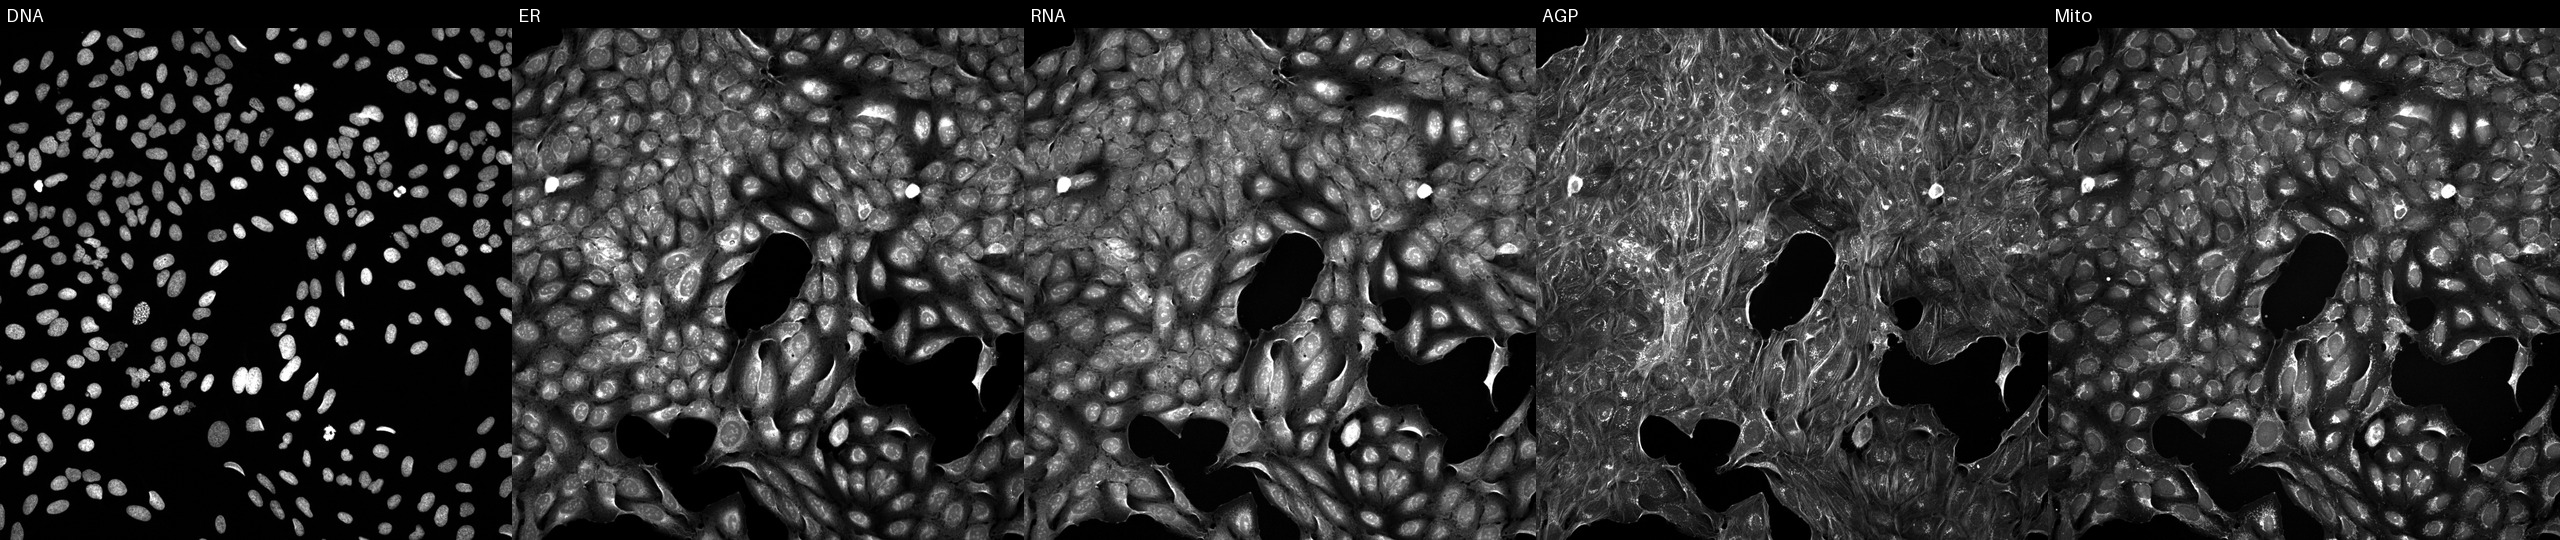
The five panels, left to right, show Hoechst 33342, concanavalin A, SYTO 14, phalloidin and WGA, MitoTracker. U2OS osteosarcoma cells exposed to a small-molecule compound (InChIKey LLIFMNUXGDHTRO-UHFFFAOYSA-N). Cell Painting assay, JUMP-CP dataset.